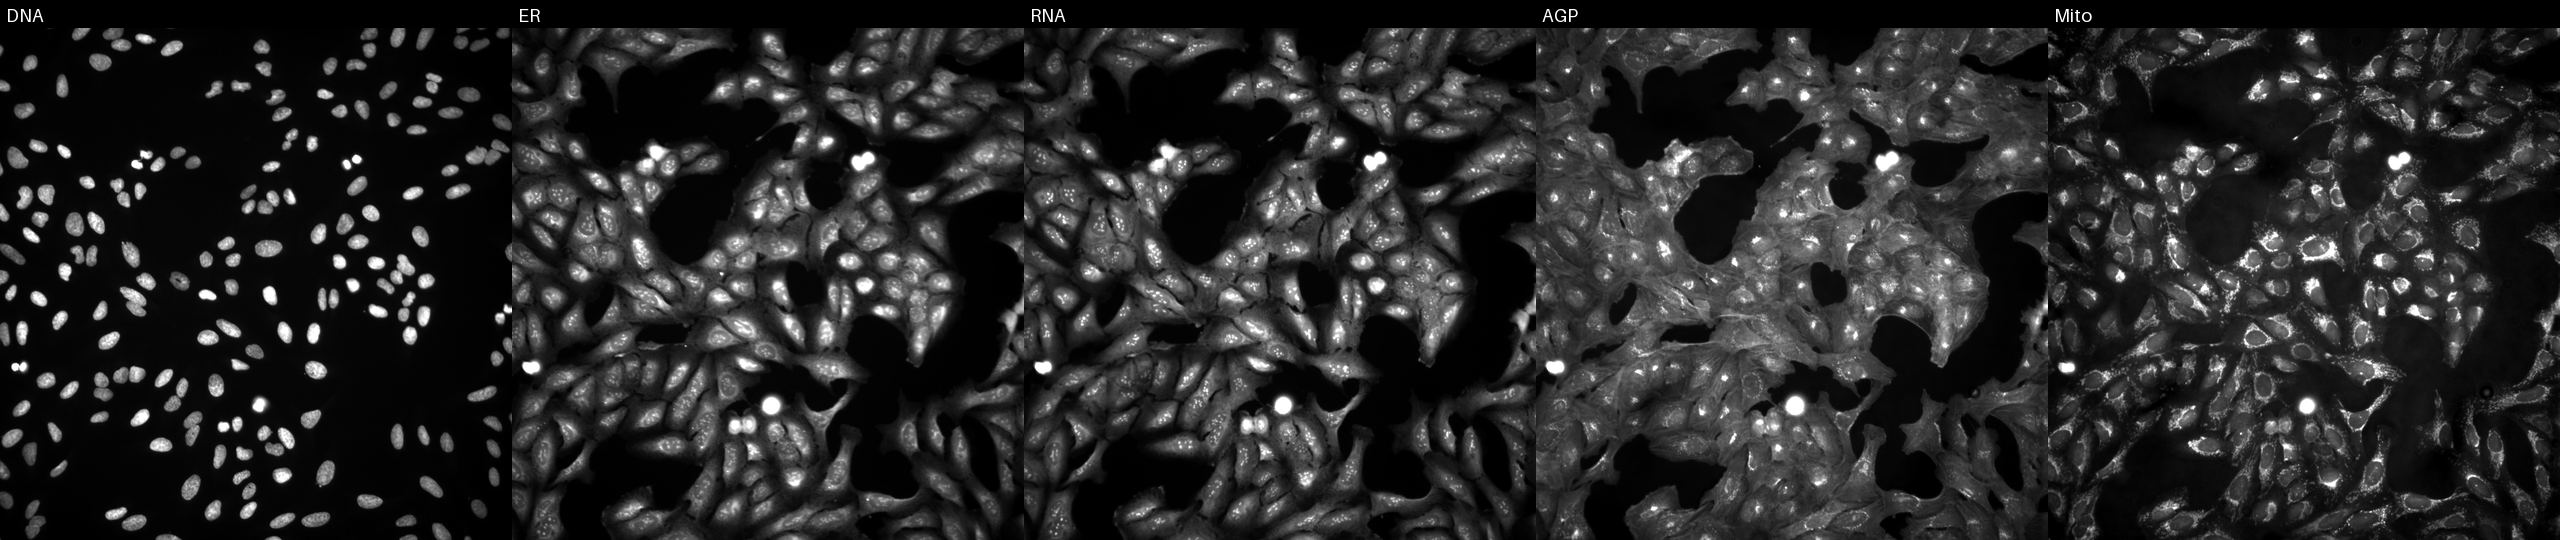
Channels (left→right): DNA, ER, RNA, AGP, and Mito. U2OS osteosarcoma cells untreated (empty-well control) (JUMP id JCP2022_999999). Cell Painting assay, JUMP-CP dataset.